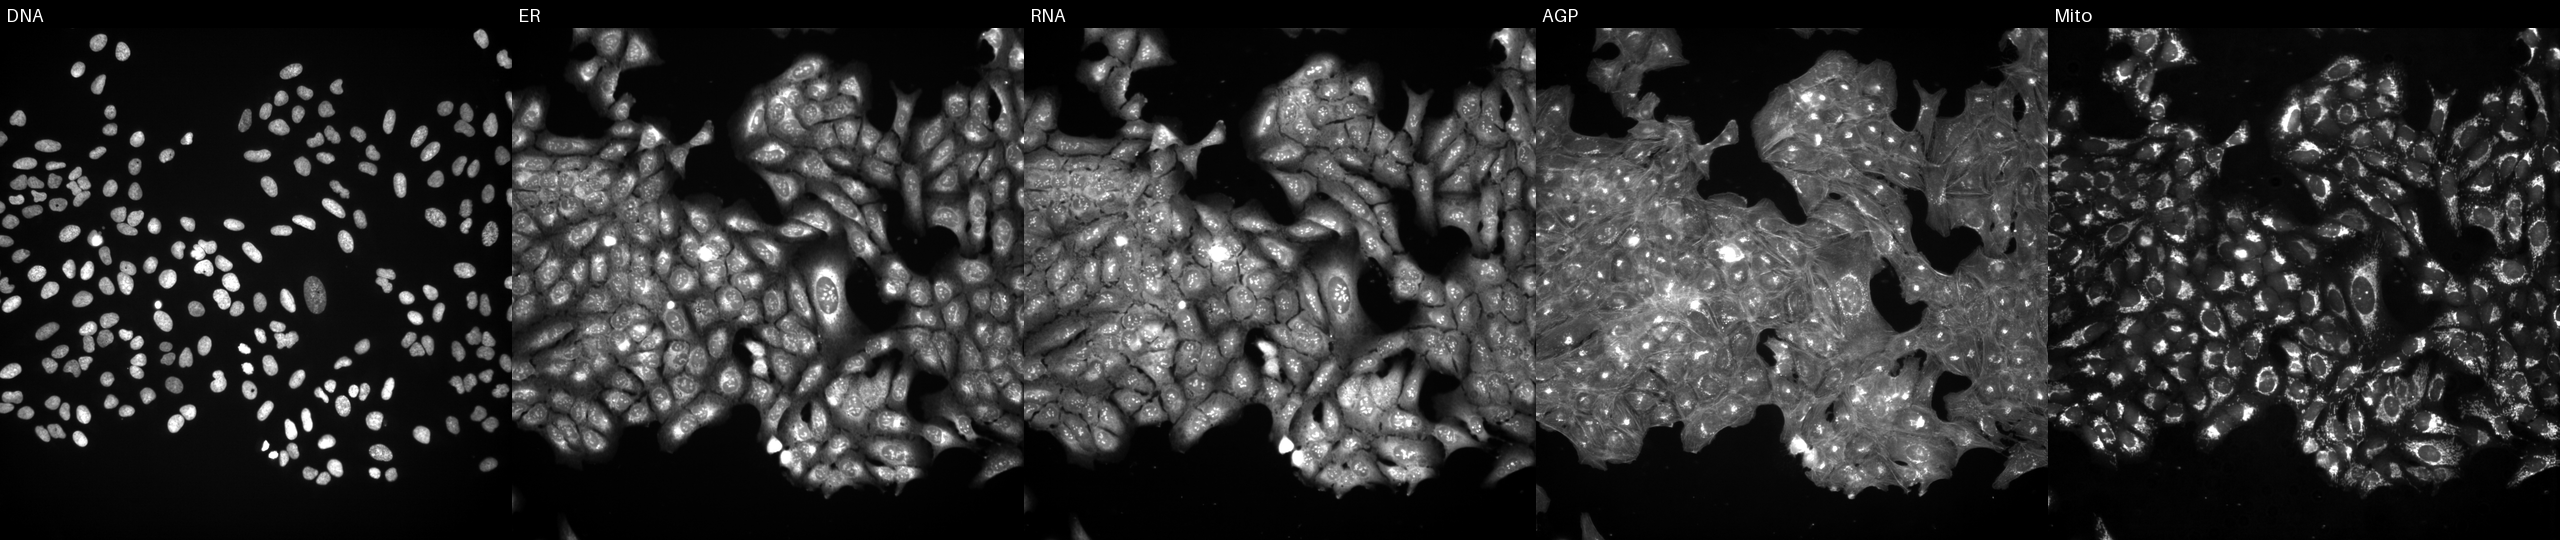
JUMP Cell Painting — COMPOUND plate. U2OS cells exposed to a small-molecule compound. Channels (left→right): DNA (nuclei); ER (endoplasmic reticulum); RNA (nucleoli and cytoplasmic RNA); AGP (actin cytoskeleton, Golgi, and plasma membrane); Mito (mitochondria). Source 3, plate BR5867a3, well H15.